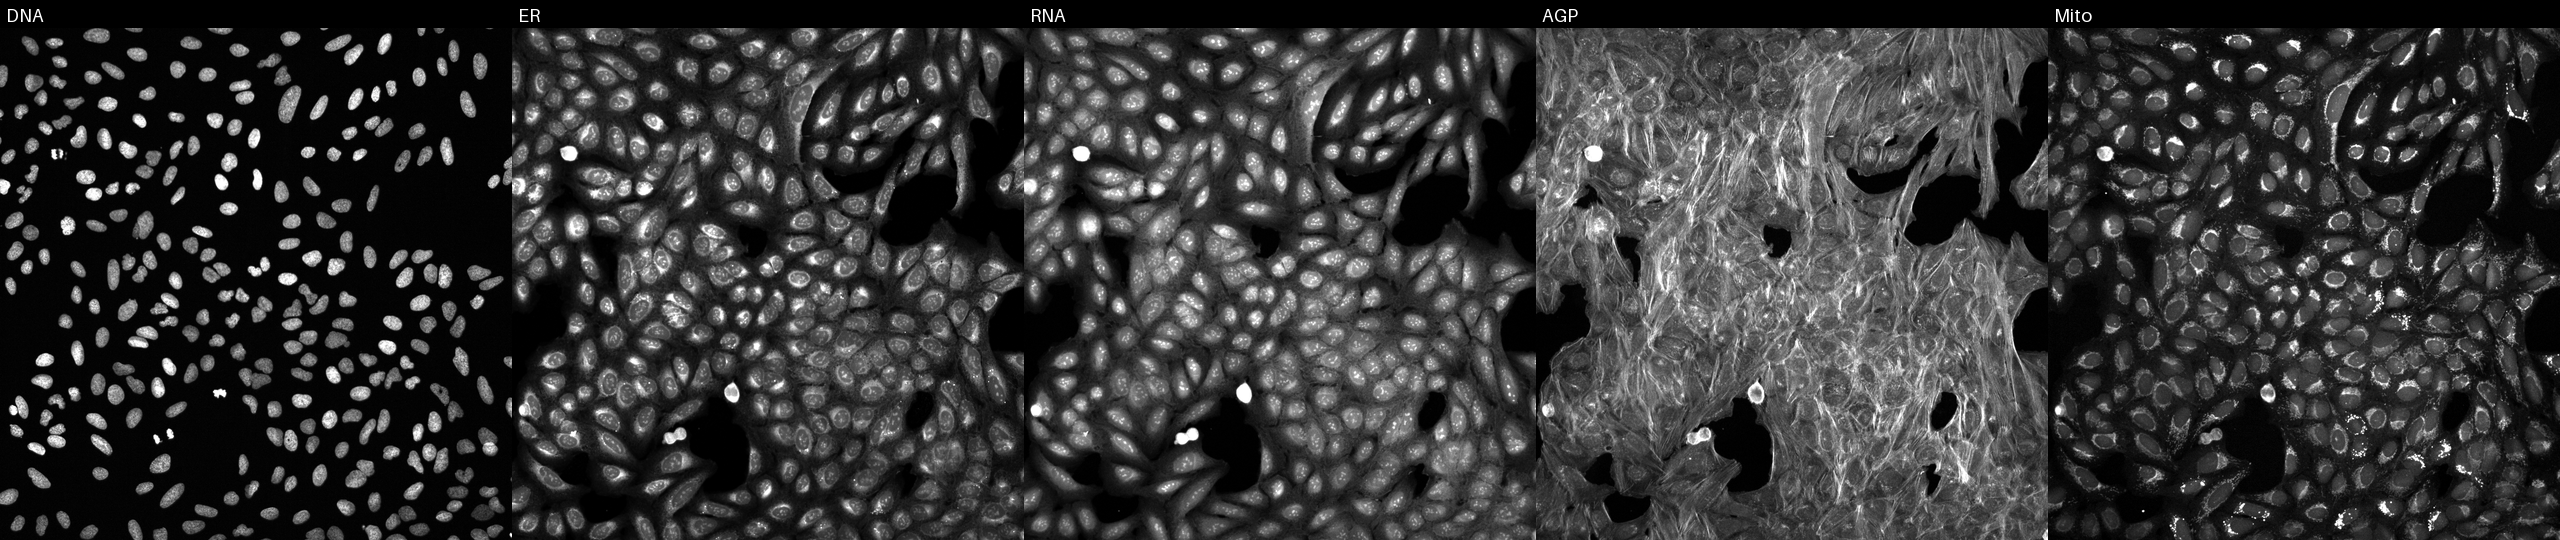
Five-channel Cell Painting image of U2OS cells exposed to a small-molecule compound (InChIKey ONIBWKKTOPOVIA-UHFFFAOYSA-N) [SMILES: O=C(O)C1CCCN1]. Channels (left→right): DNA (nuclei); ER (endoplasmic reticulum); RNA (nucleoli and cytoplasmic RNA); AGP (actin cytoskeleton, Golgi, and plasma membrane); Mito (mitochondria).